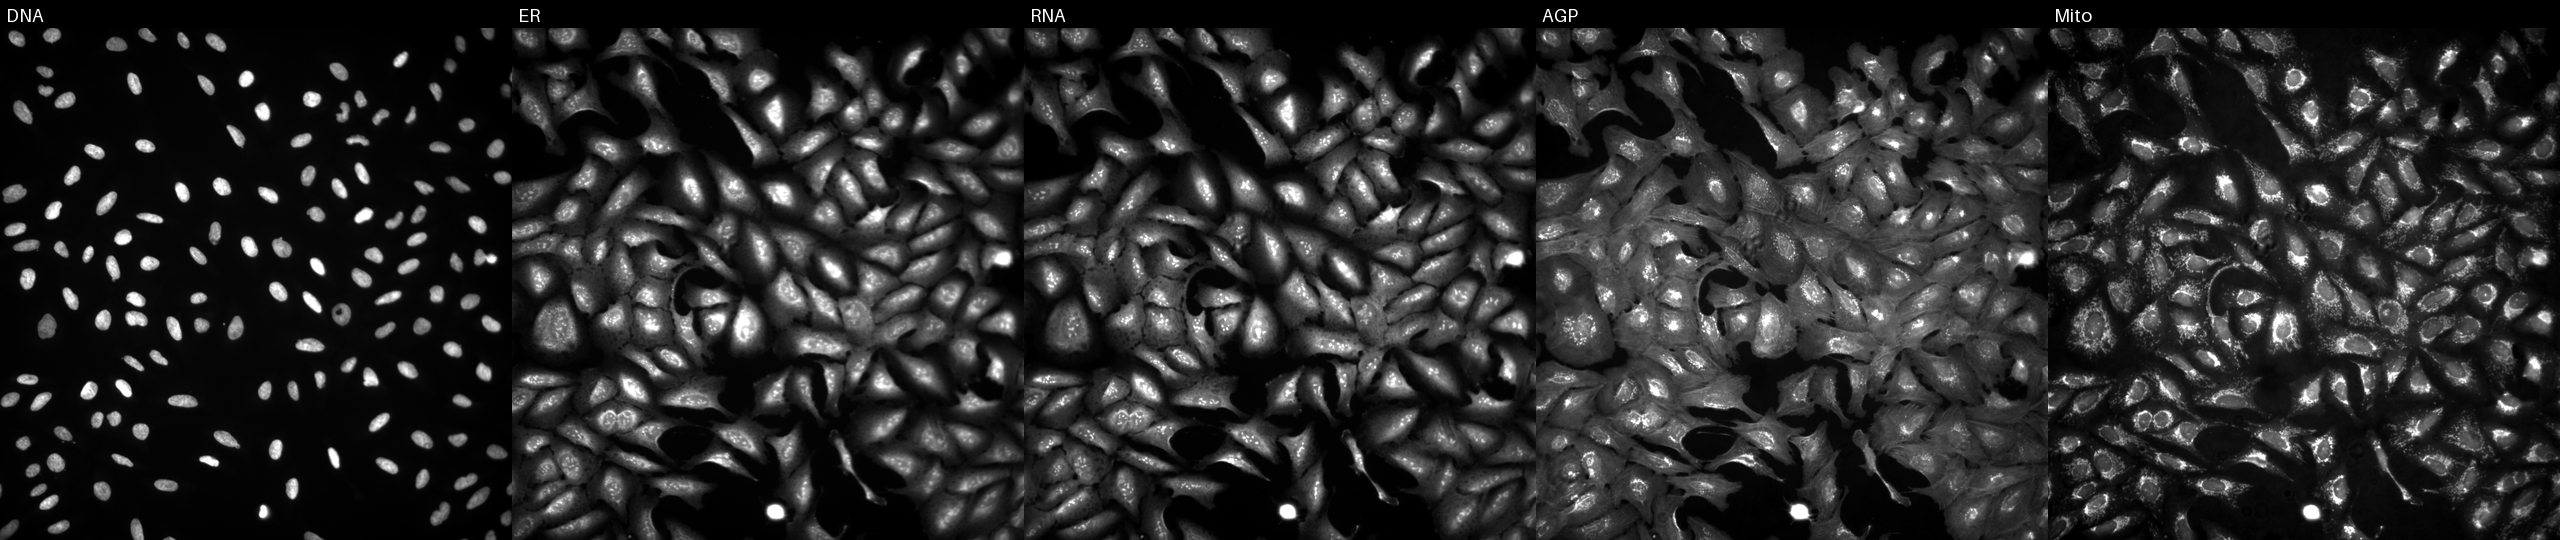
The five panels, left to right, show DNA (nuclei); ER (endoplasmic reticulum); RNA (nucleoli and cytoplasmic RNA); AGP (actin cytoskeleton, Golgi, and plasma membrane); Mito (mitochondria). U2OS osteosarcoma cells transduced with an ORF construct for PDZK1 (JUMP id JCP2022_901094). Cell Painting assay, JUMP-CP dataset. Source 4, plate BR00124787, well D23.